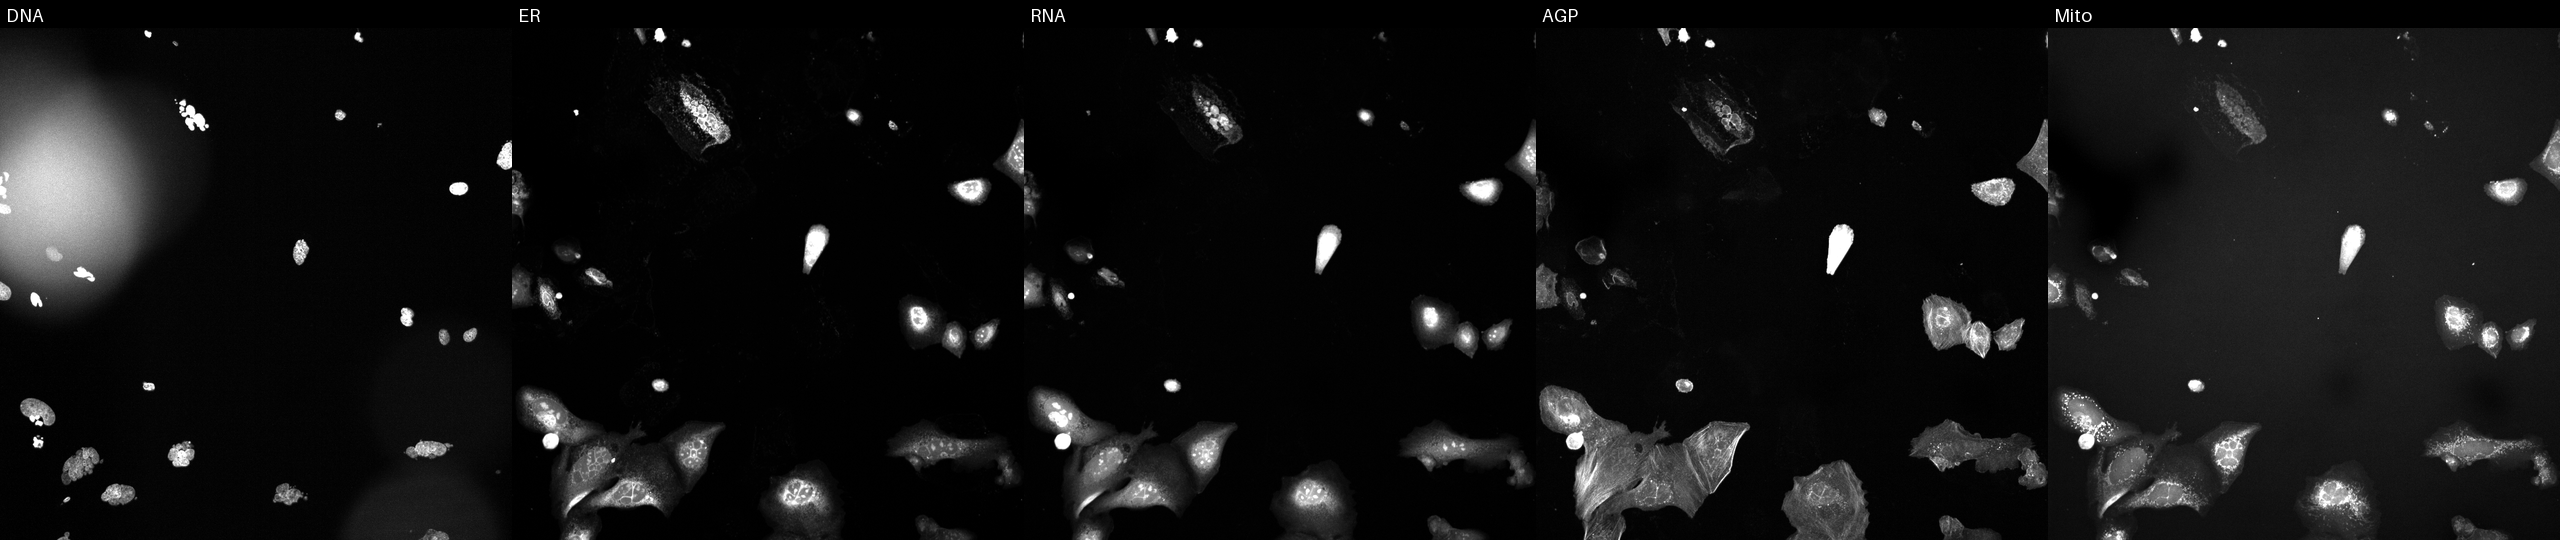
JUMP Cell Painting — TARGET2 plate. U2OS cells perturbed with a small-molecule compound (InChIKey JOLJIIDDOBNFHW-UHFFFAOYSA-N) (JUMP id JCP2022_041107). The five panels, left to right, show DNA, ER, RNA, AGP, and Mito. Source 6, plate 110000294901, well H01.